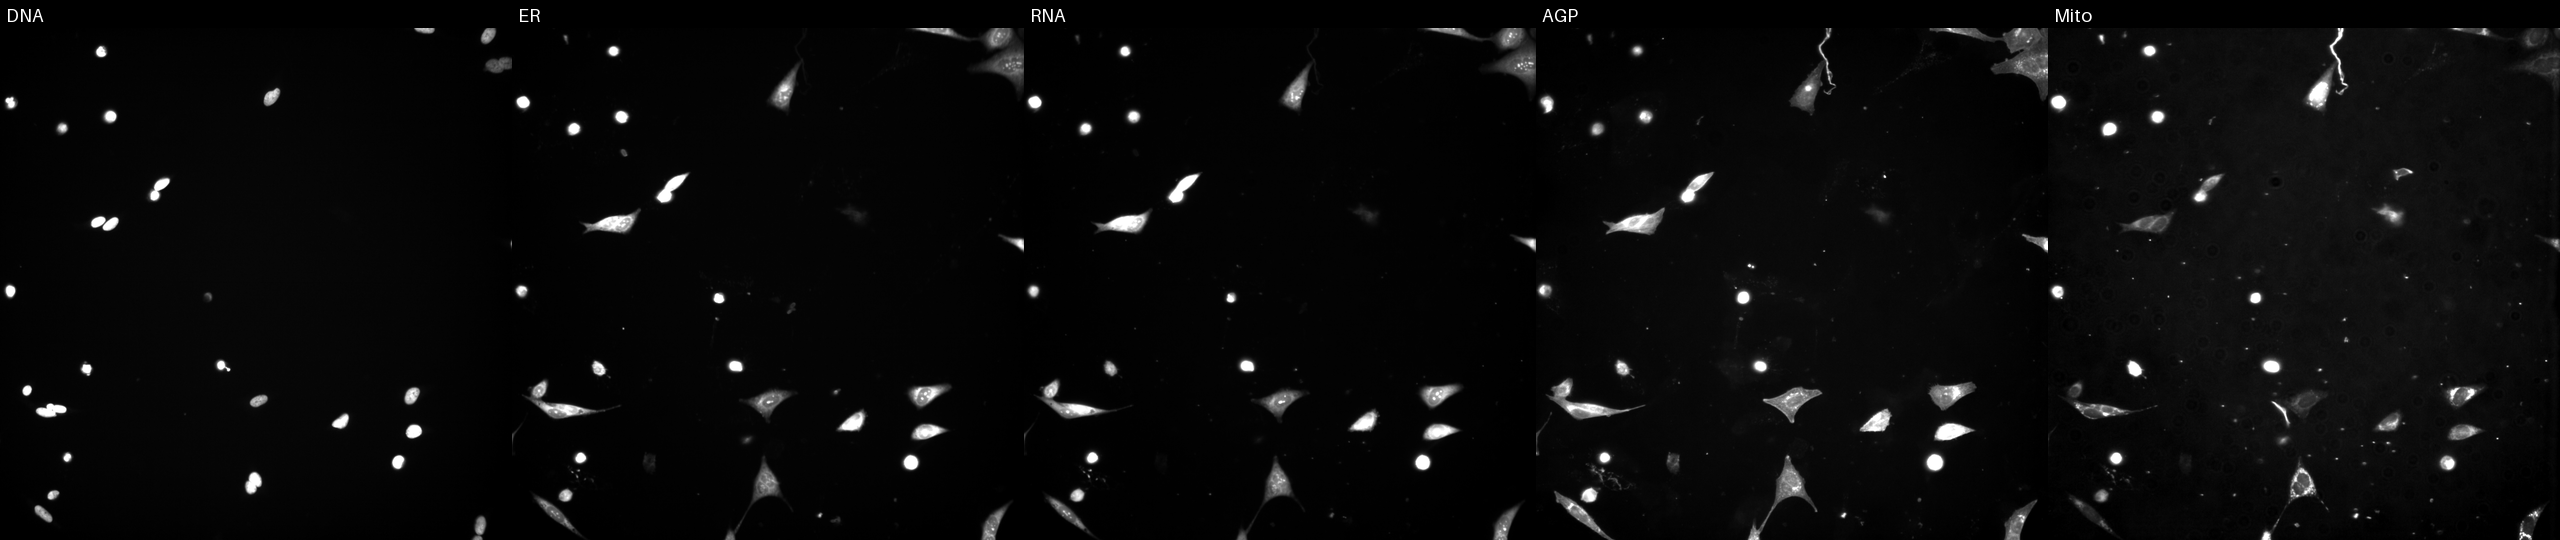
Panels show, left to right, Hoechst 33342, concanavalin A, SYTO 14, phalloidin and WGA, MitoTracker. U2OS osteosarcoma cells treated with a small-molecule compound (InChIKey SOOPLNPQGWJZHY-UHFFFAOYSA-N) (JUMP id JCP2022_084606). Cell Painting assay, JUMP-CP dataset. Source 3, plate JCPQC052, well L06.